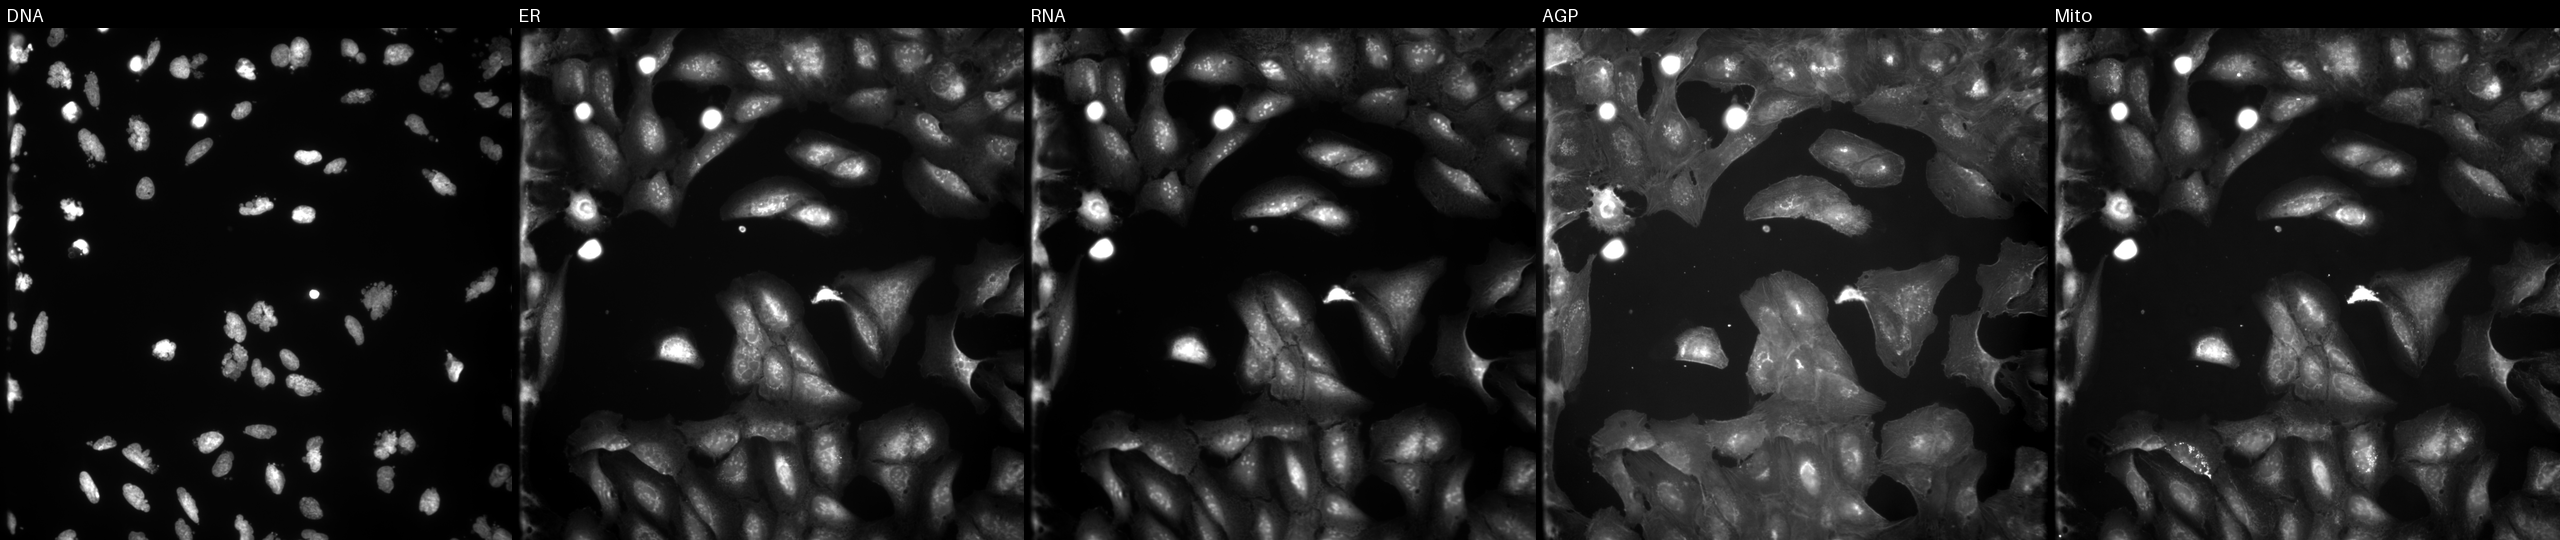
This image strip shows the five Cell Painting channels for a single field of U2OS cells exposed to the positive-control compound AMG900. The five panels, left to right, show Hoechst 33342, concanavalin A, SYTO 14, phalloidin and WGA, MitoTracker.